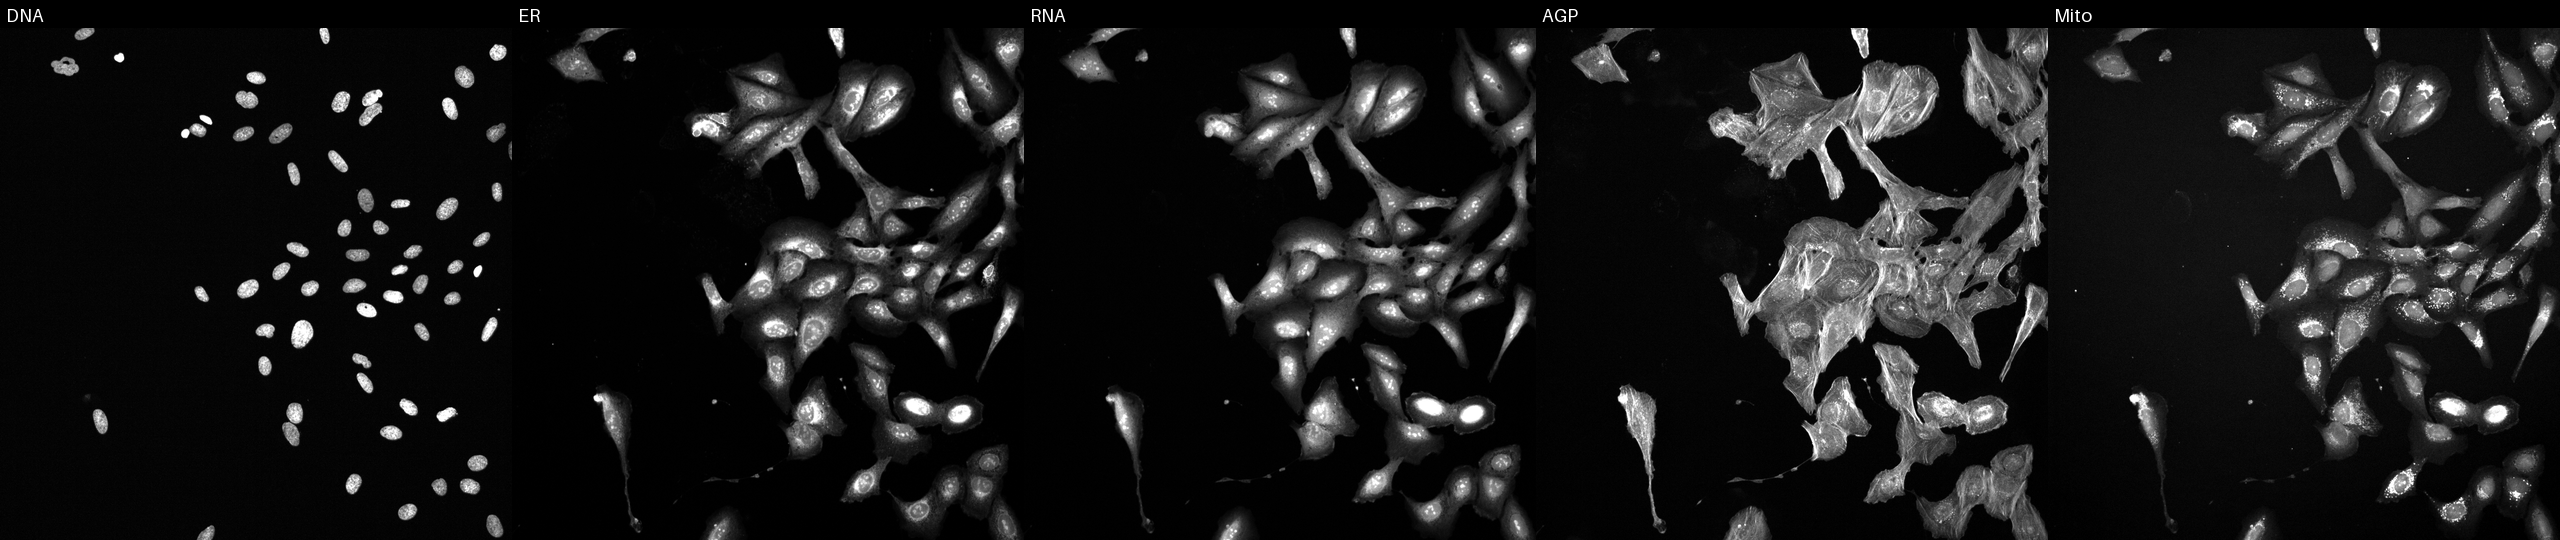
Five-channel Cell Painting image of U2OS cells exposed to a small-molecule compound [SMILES: O=C1C(SCCO)=C(SCCO)C(=O)c2ccccc21] (JUMP id JCP2022_052804). The five panels, left to right, show DNA, ER, RNA, AGP, and Mito.